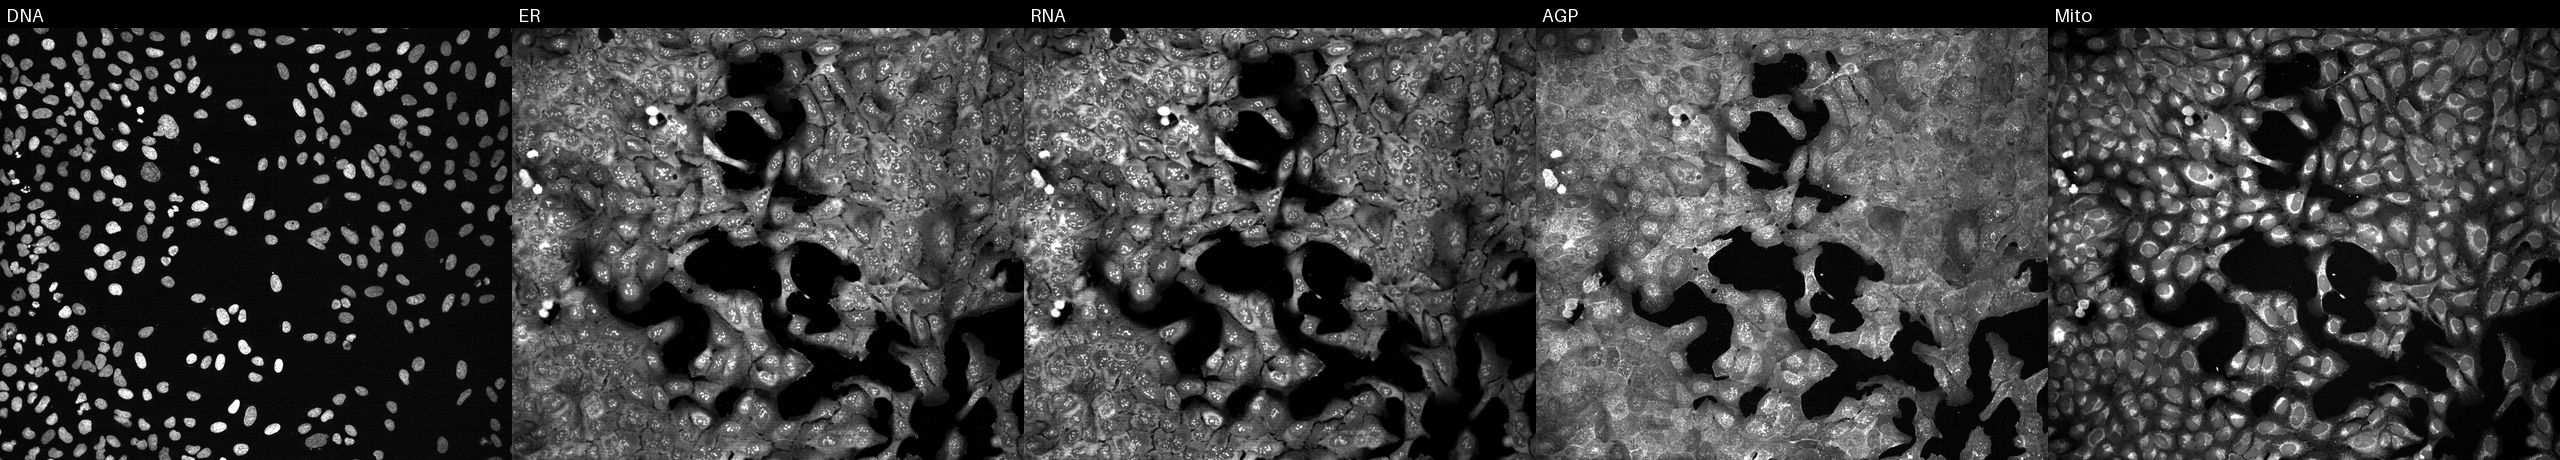
JUMP Cell Painting — CRISPR plate. U2OS cells CRISPR-edited to disrupt ARFGAP3 (JUMP id JCP2022_800558). From left to right: Hoechst 33342, concanavalin A, SYTO 14, phalloidin and WGA, MitoTracker.